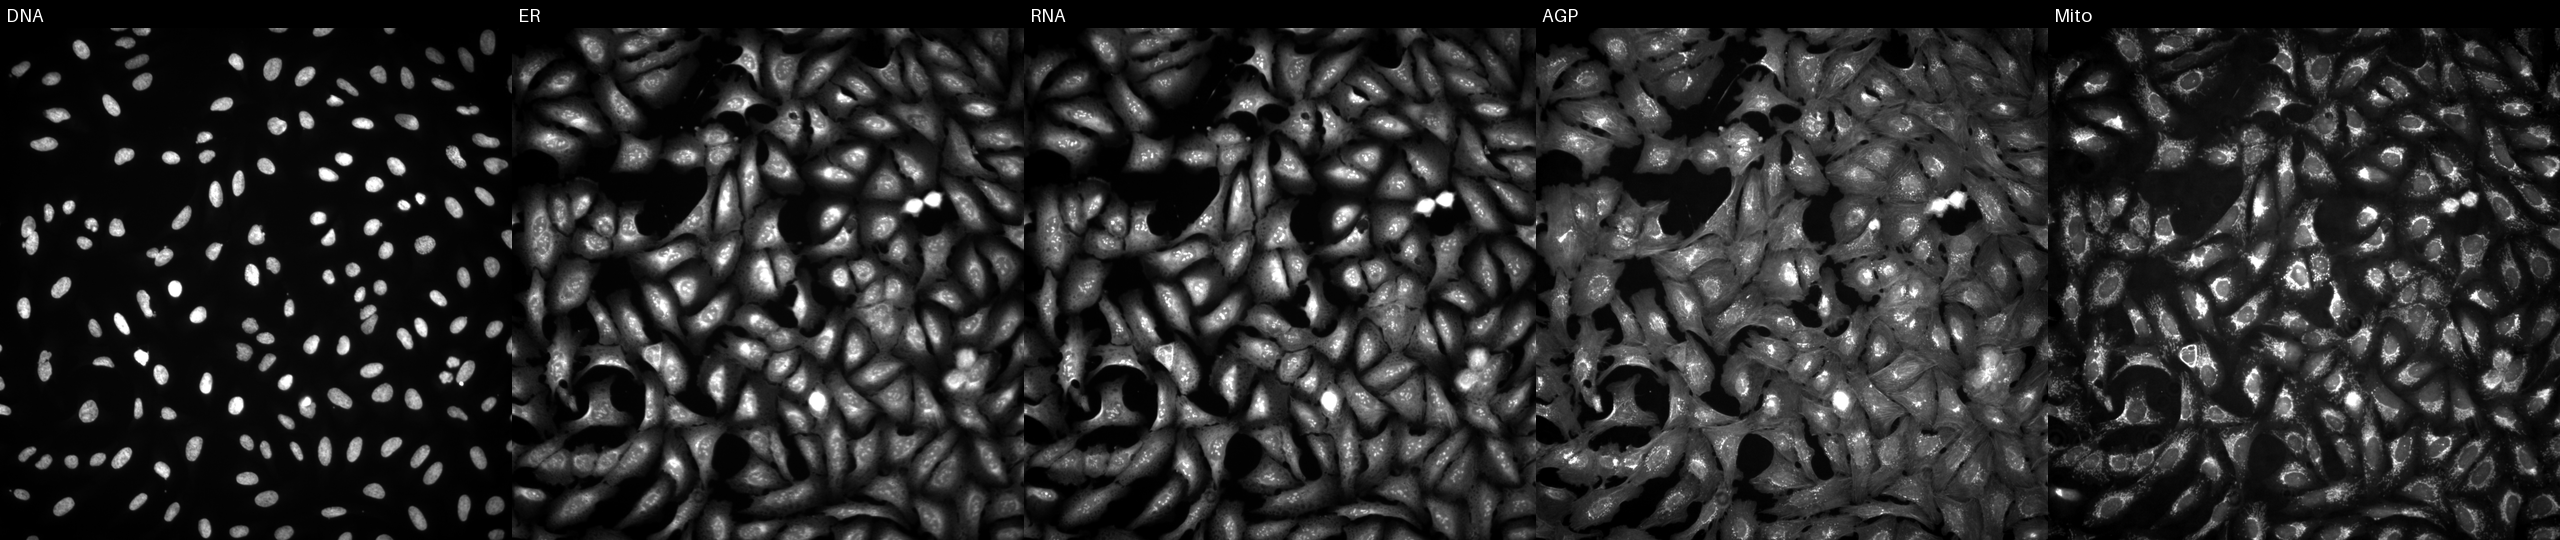
JUMP Cell Painting — ORF plate. U2OS cells with CCM2 overexpressed (ORF). The five panels, left to right, show DNA (nuclei); ER (endoplasmic reticulum); RNA (nucleoli and cytoplasmic RNA); AGP (actin cytoskeleton, Golgi, and plasma membrane); Mito (mitochondria).